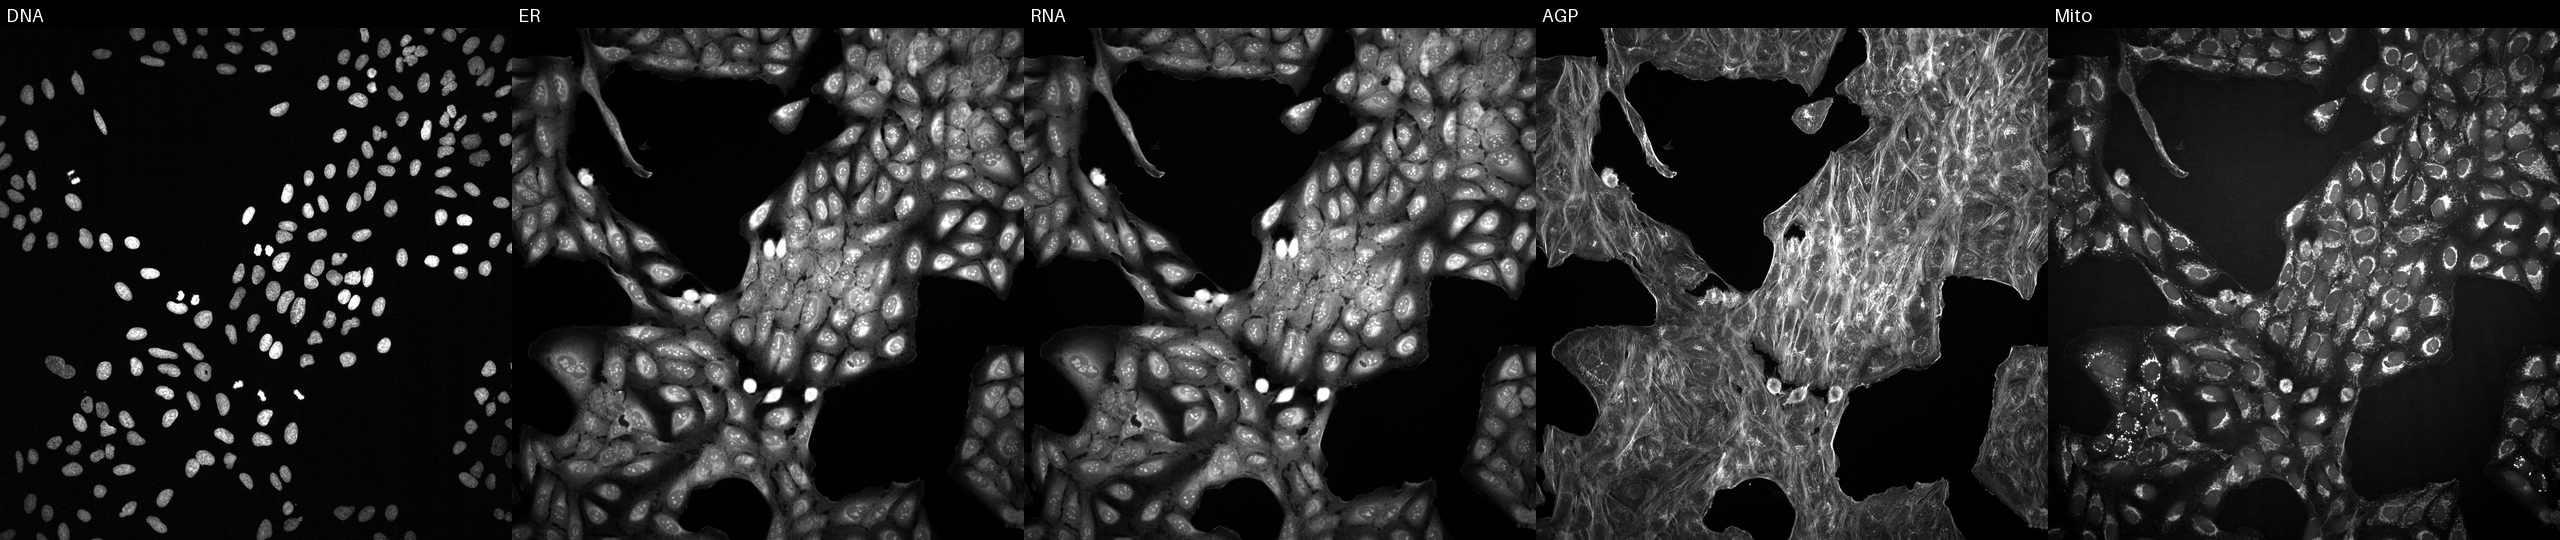
Panels show, left to right, Hoechst 33342, concanavalin A, SYTO 14, phalloidin and WGA, MitoTracker. U2OS osteosarcoma cells with an unidentified perturbation (not annotated in JUMP metadata). Cell Painting assay, JUMP-CP dataset.